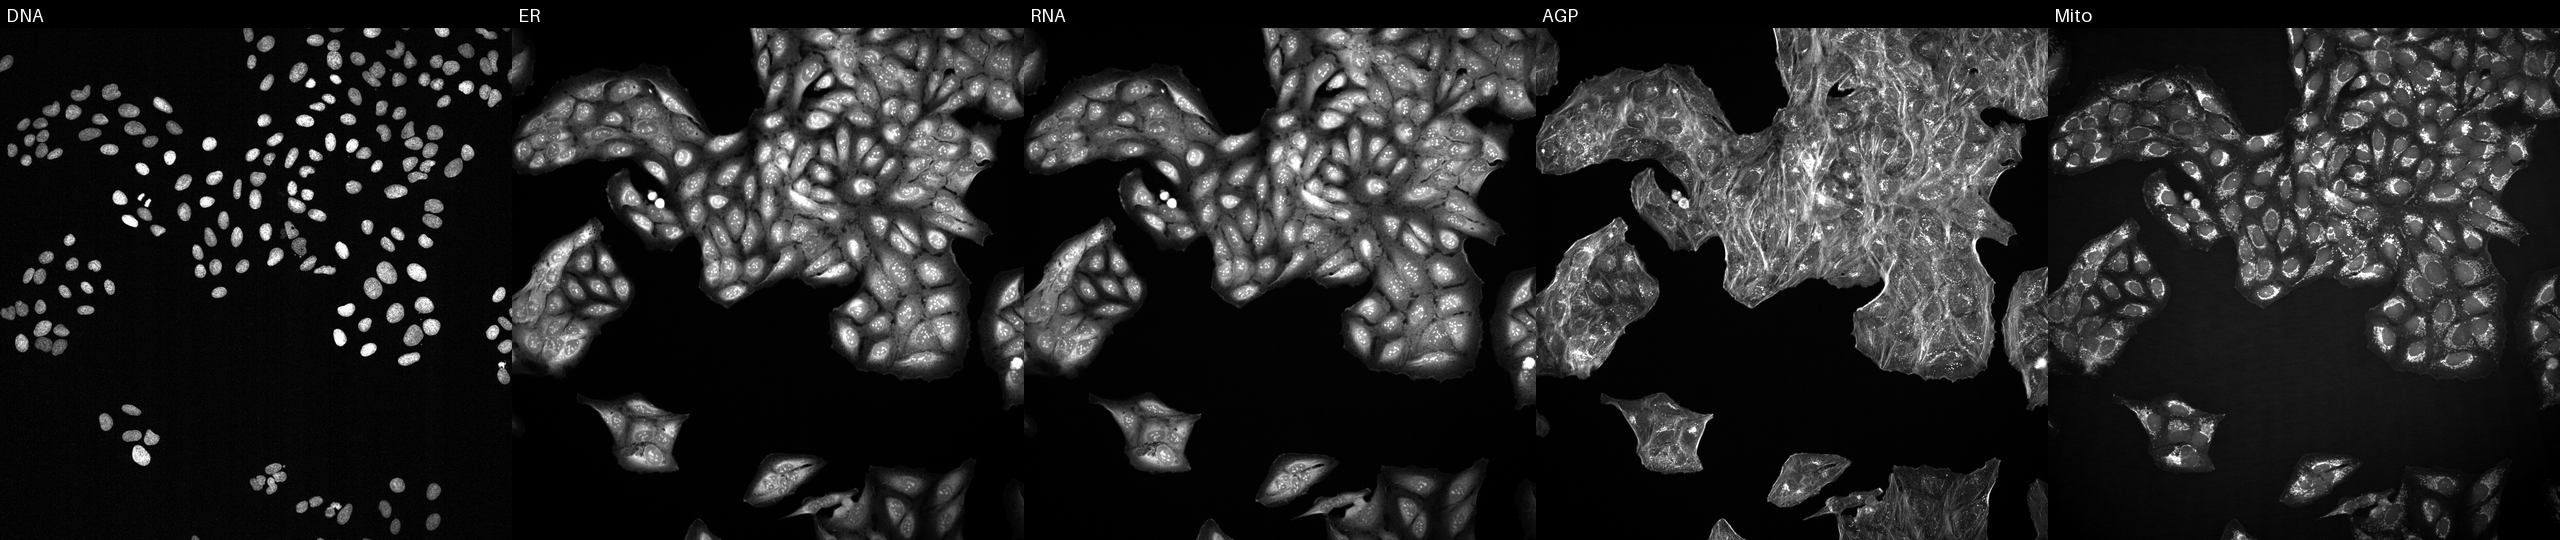
High-content fluorescence microscopy (Cell Painting). Cell line: U2OS. Perturbation: treated with a small-molecule compound (InChIKey IKENVDNFQMCRTR-UHFFFAOYSA-N). The five panels, left to right, show DNA, ER, RNA, AGP, and Mito.